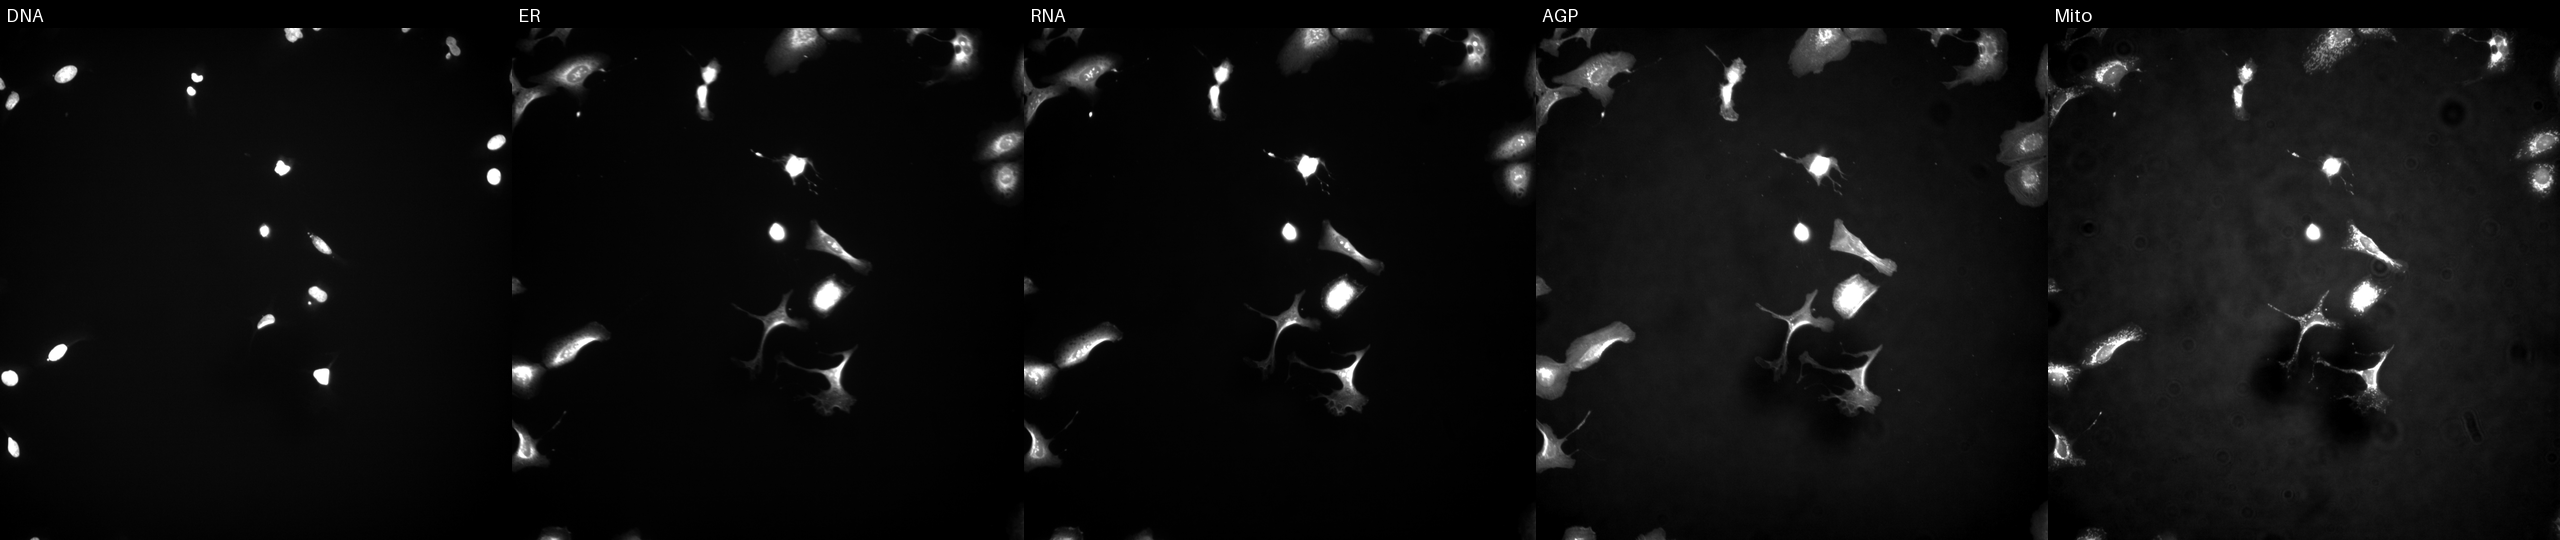
U2OS cells, Cell Painting assay, with RPAP3 overexpressed (ORF). Channels (left→right): DNA, ER, RNA, AGP, and Mito. Each panel is percentile-stretched 16-bit fluorescence.